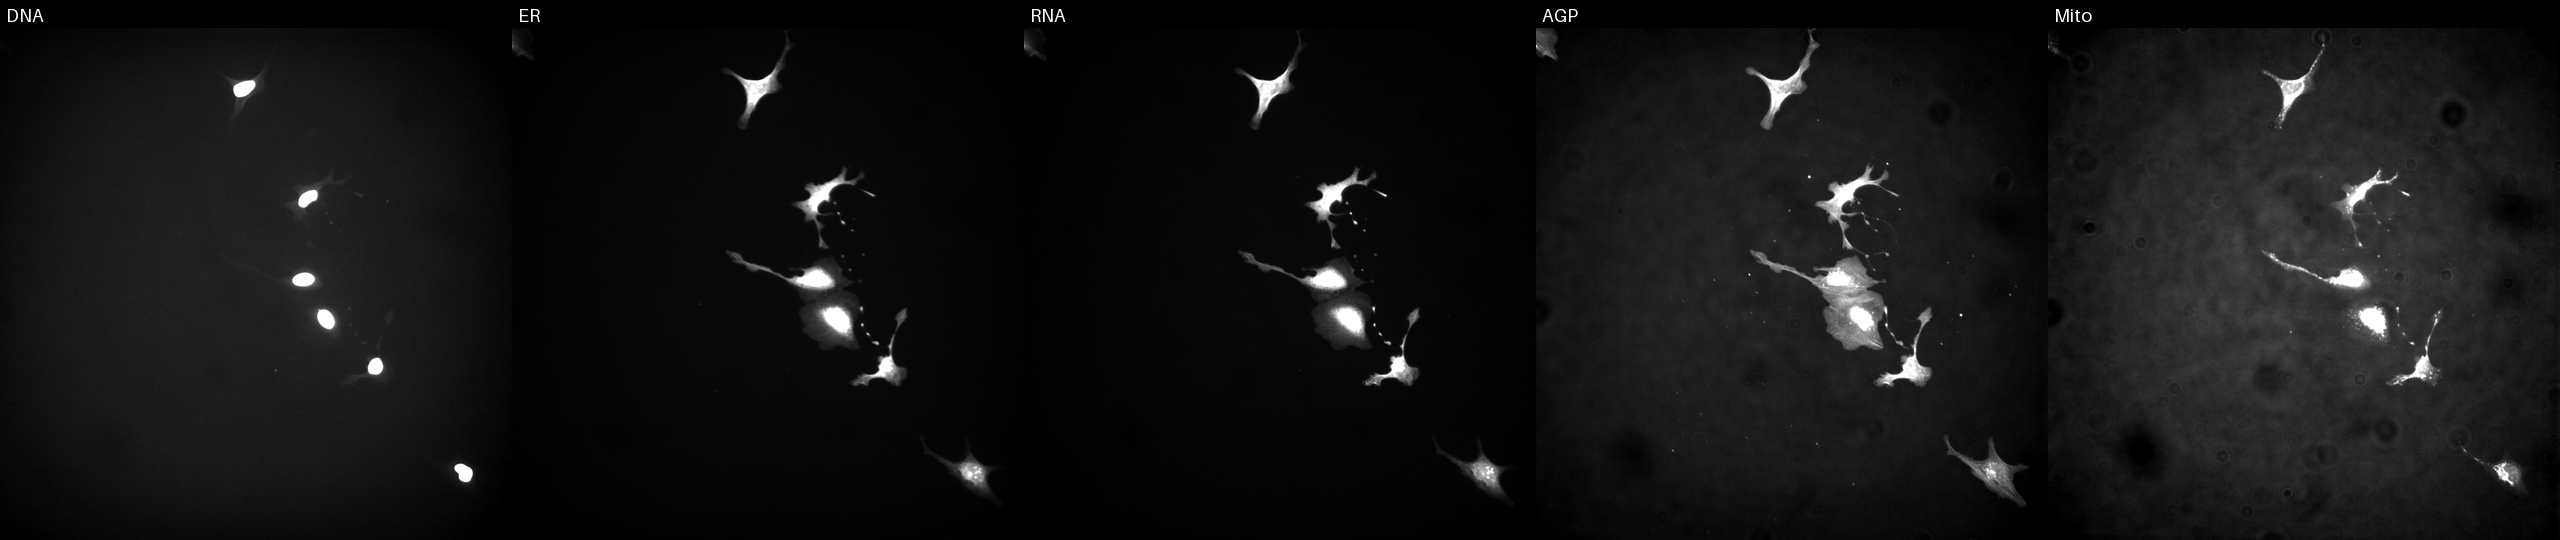
JUMP Cell Painting — ORF plate. U2OS cells overexpressing SLC5A8 via ORF transduction. The five panels, left to right, show Hoechst 33342, concanavalin A, SYTO 14, phalloidin and WGA, MitoTracker.